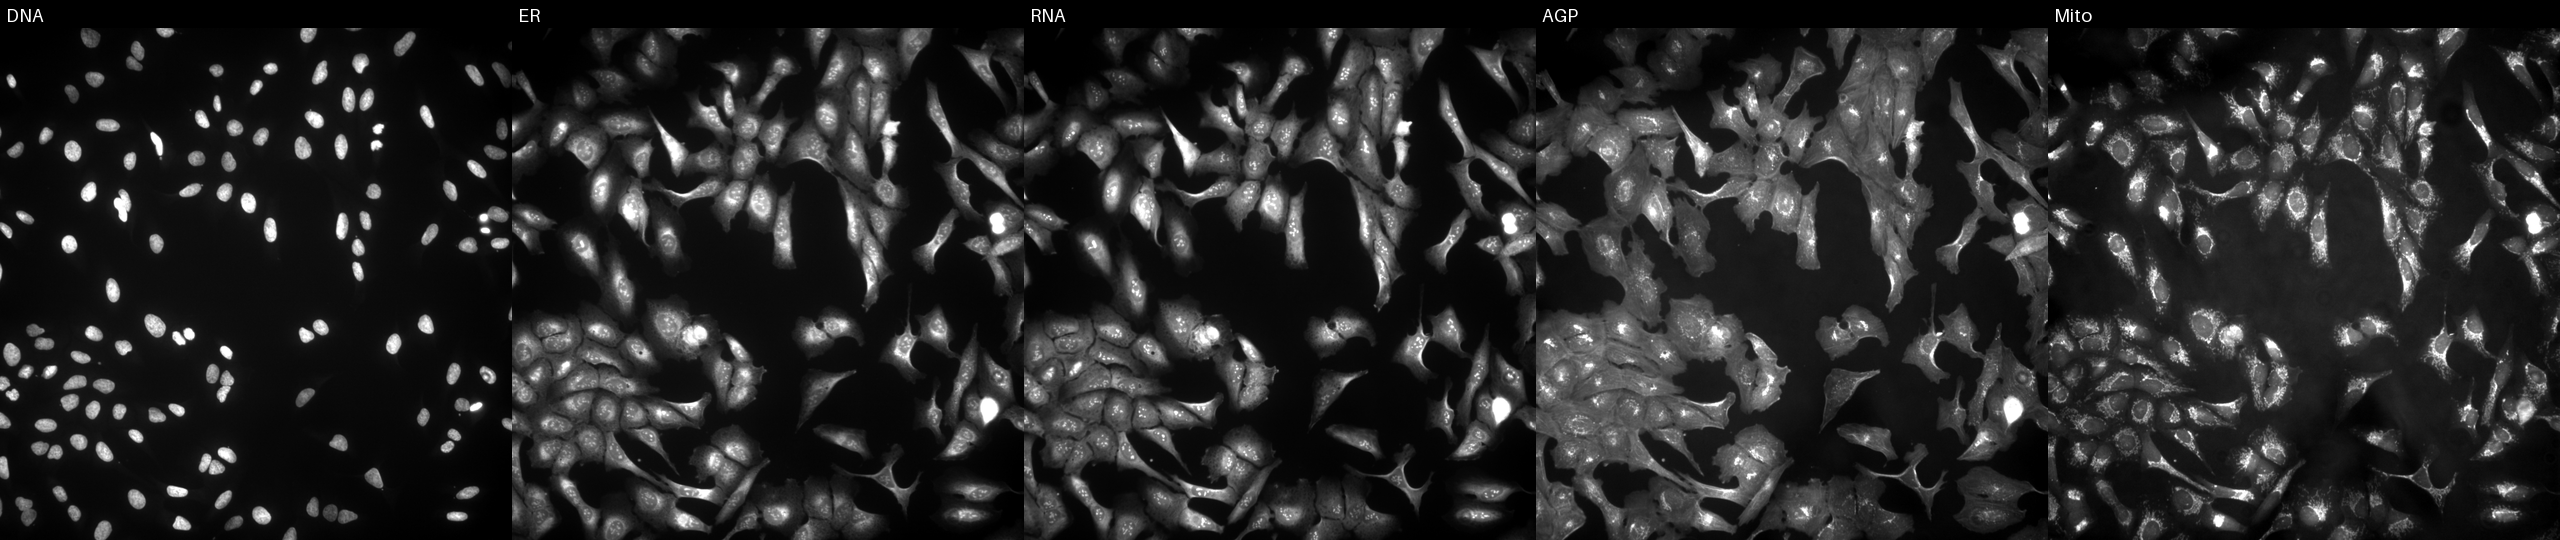
High-content fluorescence microscopy (Cell Painting). Cell line: U2OS. Perturbation: overexpressing SLC35G2 via ORF transduction (JUMP id JCP2022_908439). Channels (left→right): DNA, ER, RNA, AGP, and Mito.